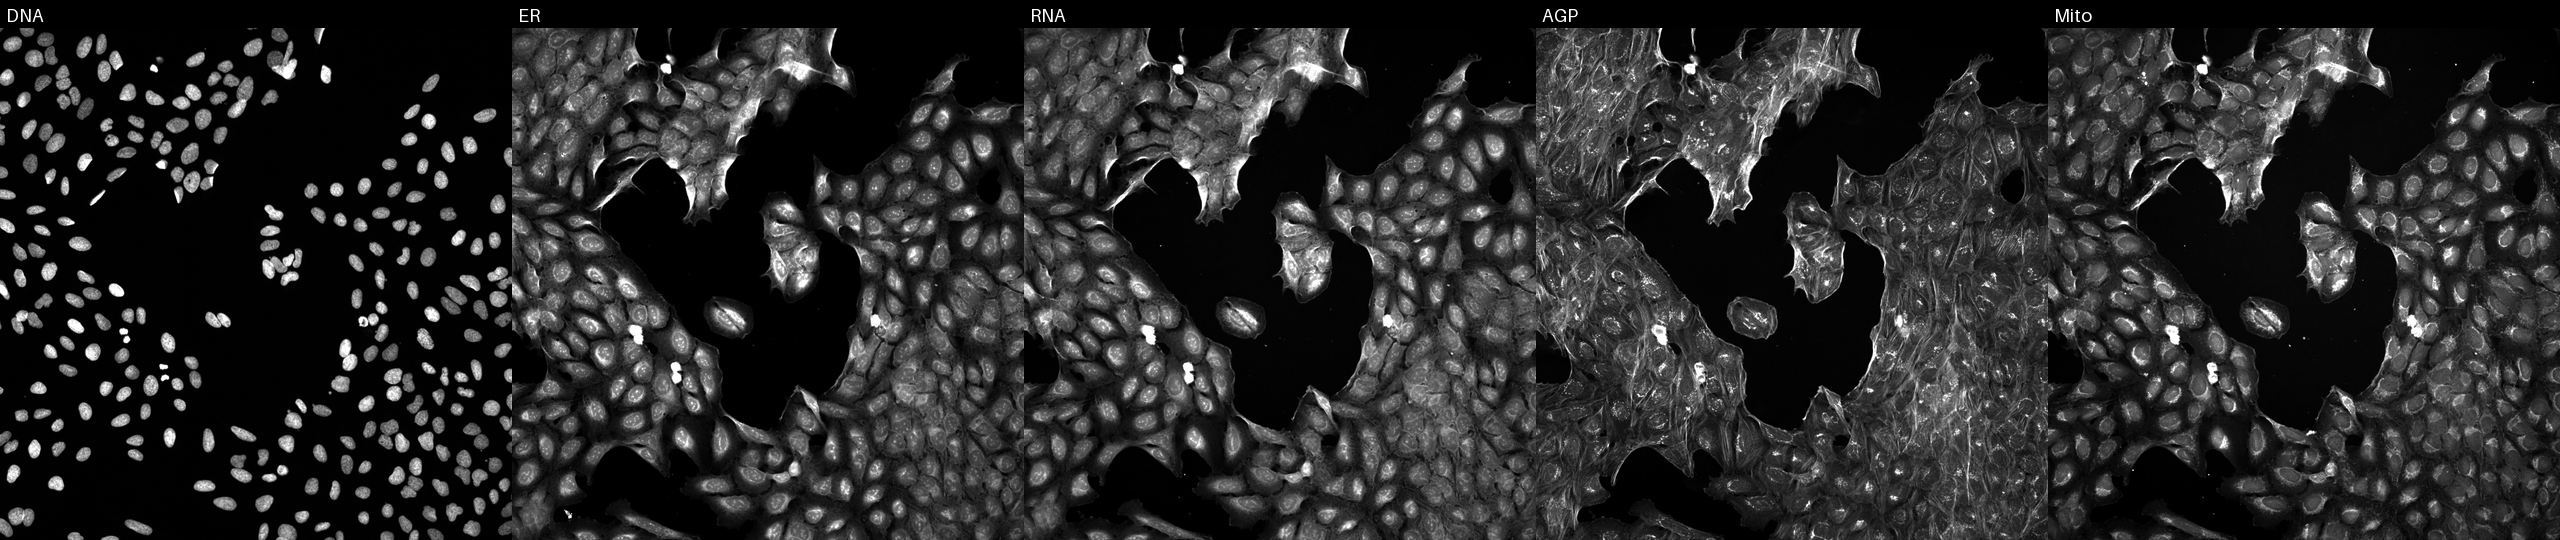
Five-channel Cell Painting image of U2OS cells treated with a small-molecule compound (InChIKey ZCGLEHLQJNZKND-UHFFFAOYSA-N) (JUMP id JCP2022_112425). The five panels, left to right, show Hoechst 33342, concanavalin A, SYTO 14, phalloidin and WGA, MitoTracker.